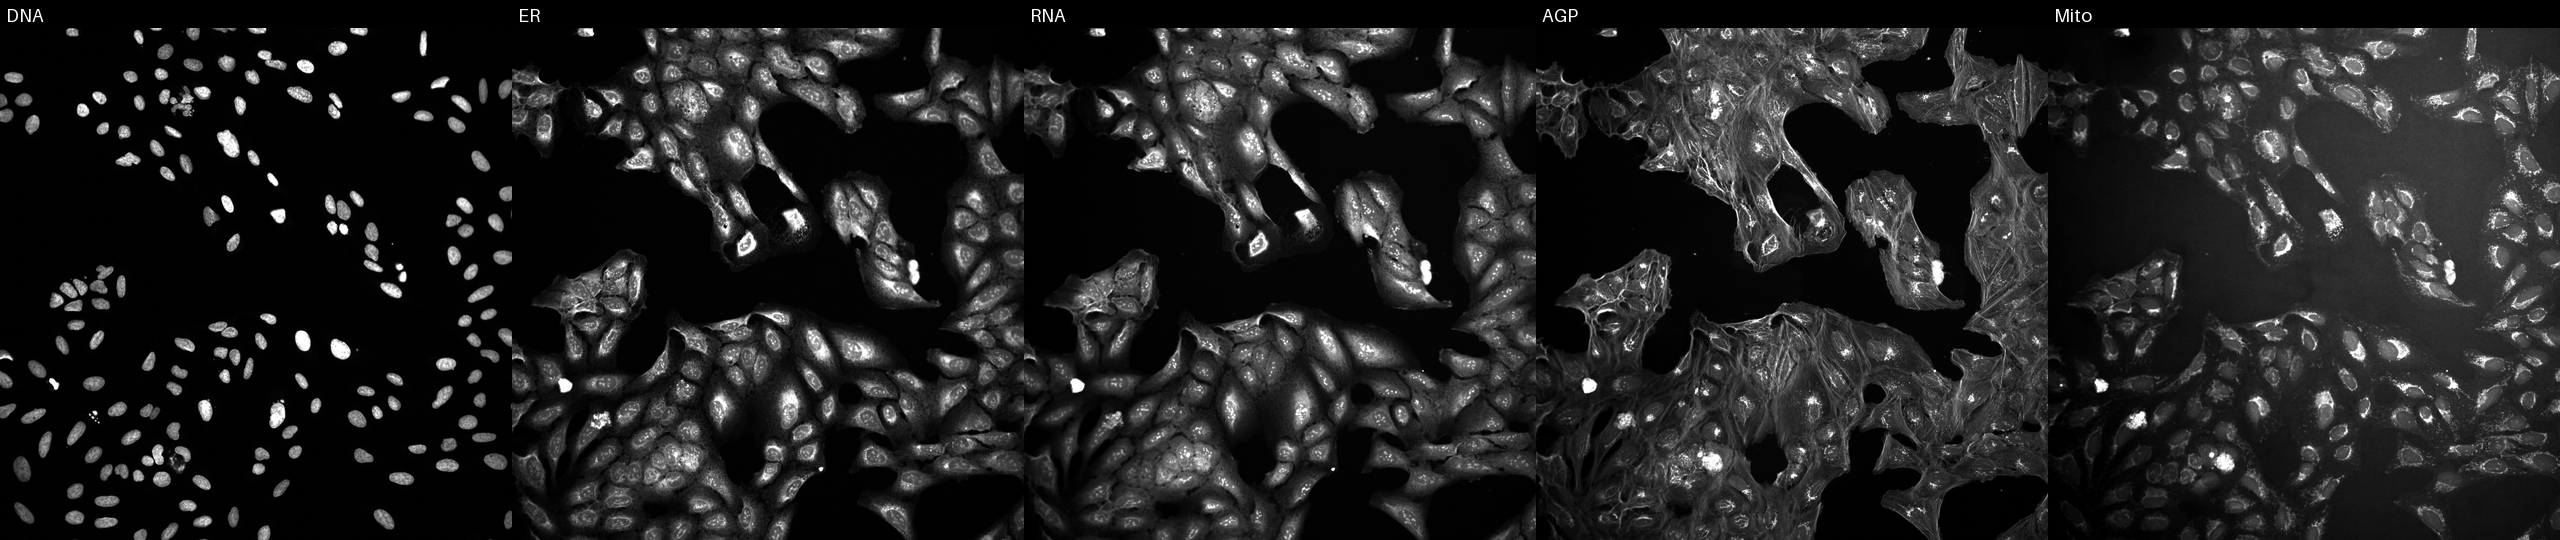
U2OS cells, Cell Painting assay, exposed to a small-molecule compound [SMILES: CC(=O)c1ccc(F)c(-c2cc(C)cc3c2OC(CNC(=O)C2CCC2)C3)c1]. From left to right: Hoechst 33342, concanavalin A, SYTO 14, phalloidin and WGA, MitoTracker. Each panel is percentile-stretched 16-bit fluorescence.